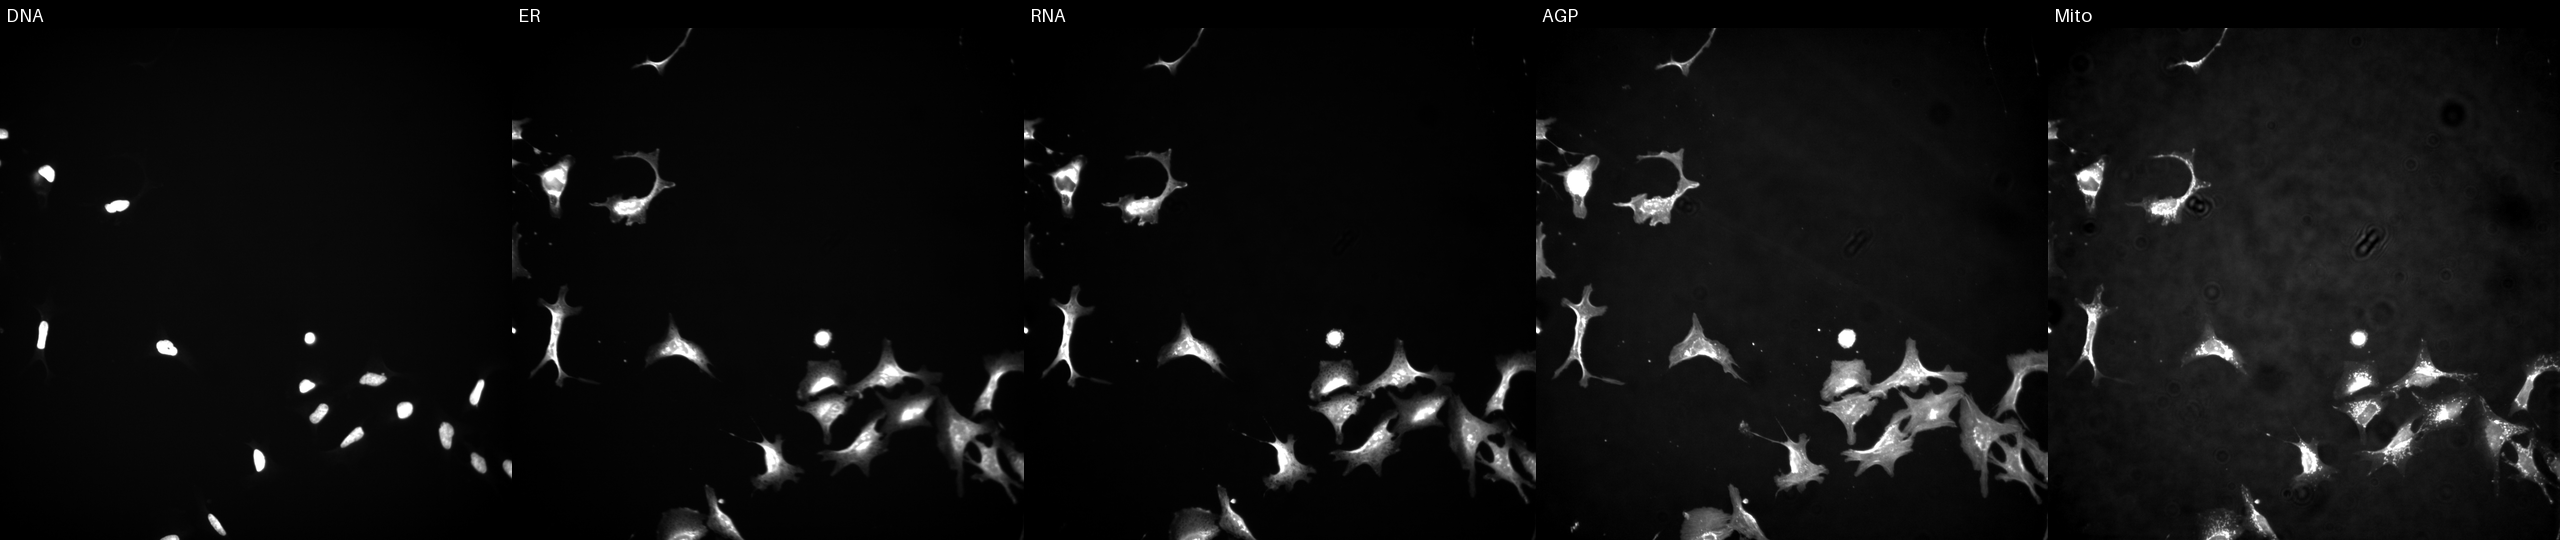
From left to right: Hoechst 33342, concanavalin A, SYTO 14, phalloidin and WGA, MitoTracker. U2OS osteosarcoma cells untreated (empty-well control) (JUMP id JCP2022_999999). Cell Painting assay, JUMP-CP dataset.